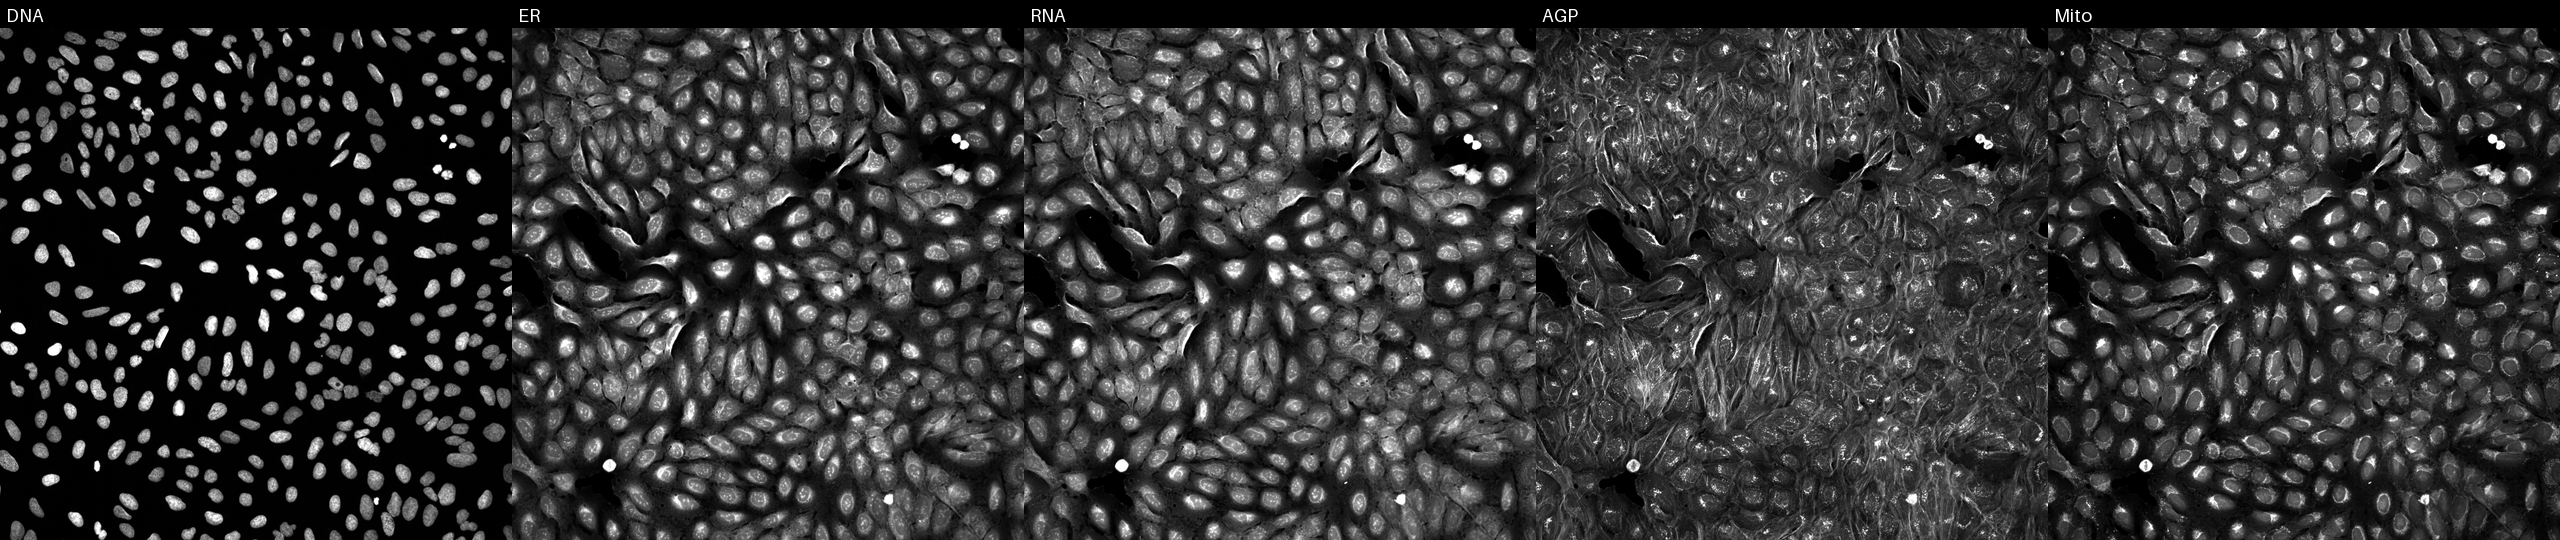
Five-channel Cell Painting image of U2OS cells treated with a small-molecule compound [SMILES: Cc1nc(CNC(=O)NC2CCOC2c2ccc(Cl)cc2)no1]. From left to right: DNA, ER, RNA, AGP, and Mito.